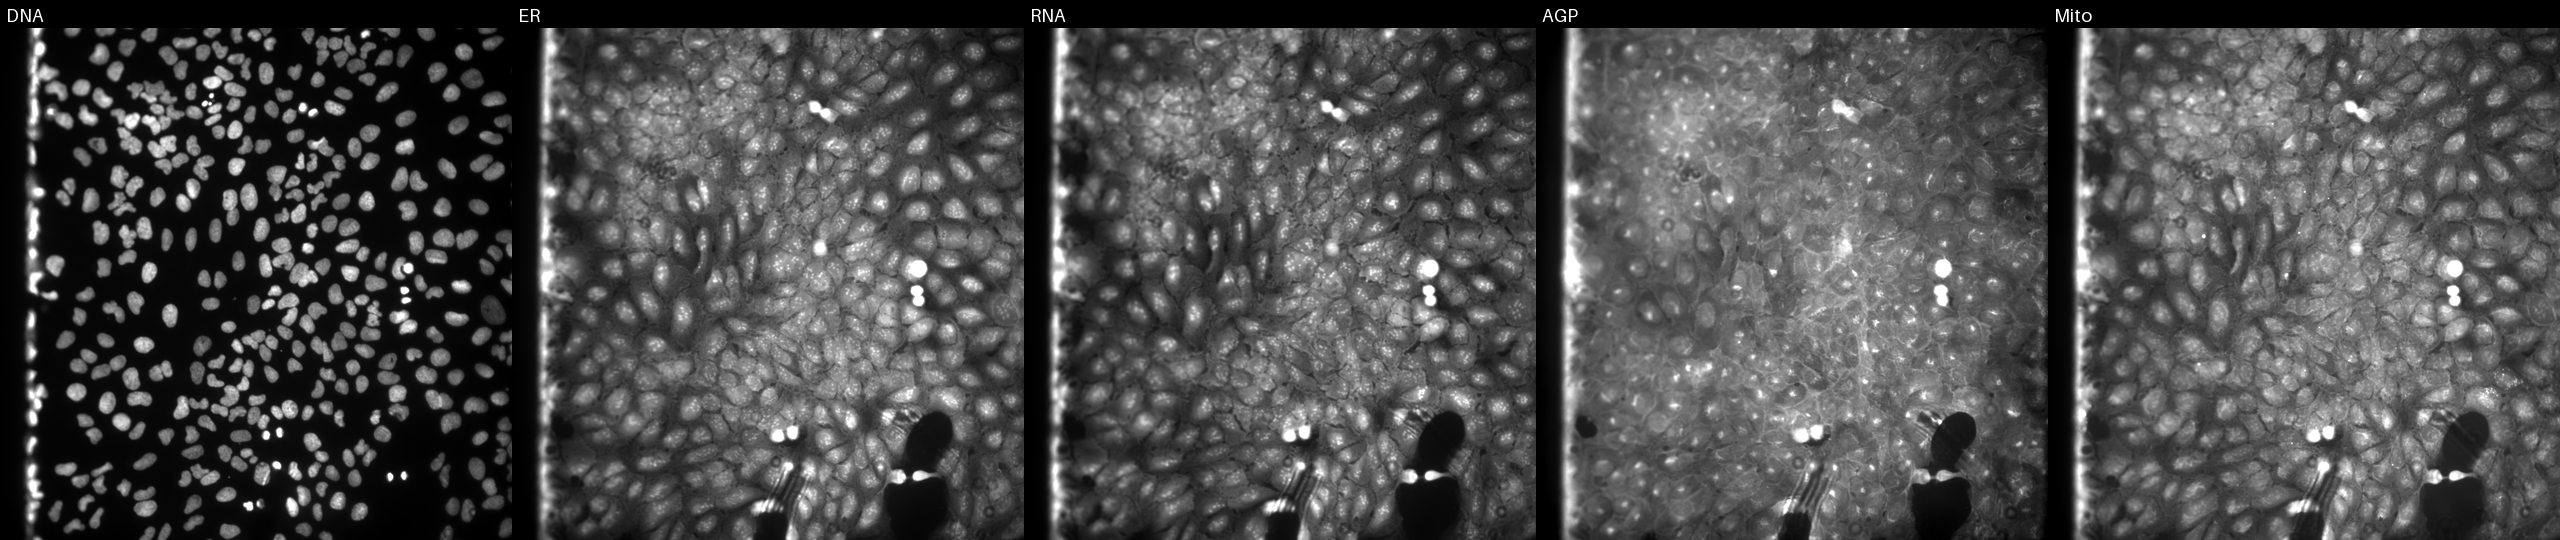
This image strip shows the five Cell Painting channels for a single field of U2OS cells treated with DMSO vehicle only (negative control) (JUMP id JCP2022_033924). From left to right: Hoechst 33342, concanavalin A, SYTO 14, phalloidin and WGA, MitoTracker. Source 9, plate GR00003381, well F02.